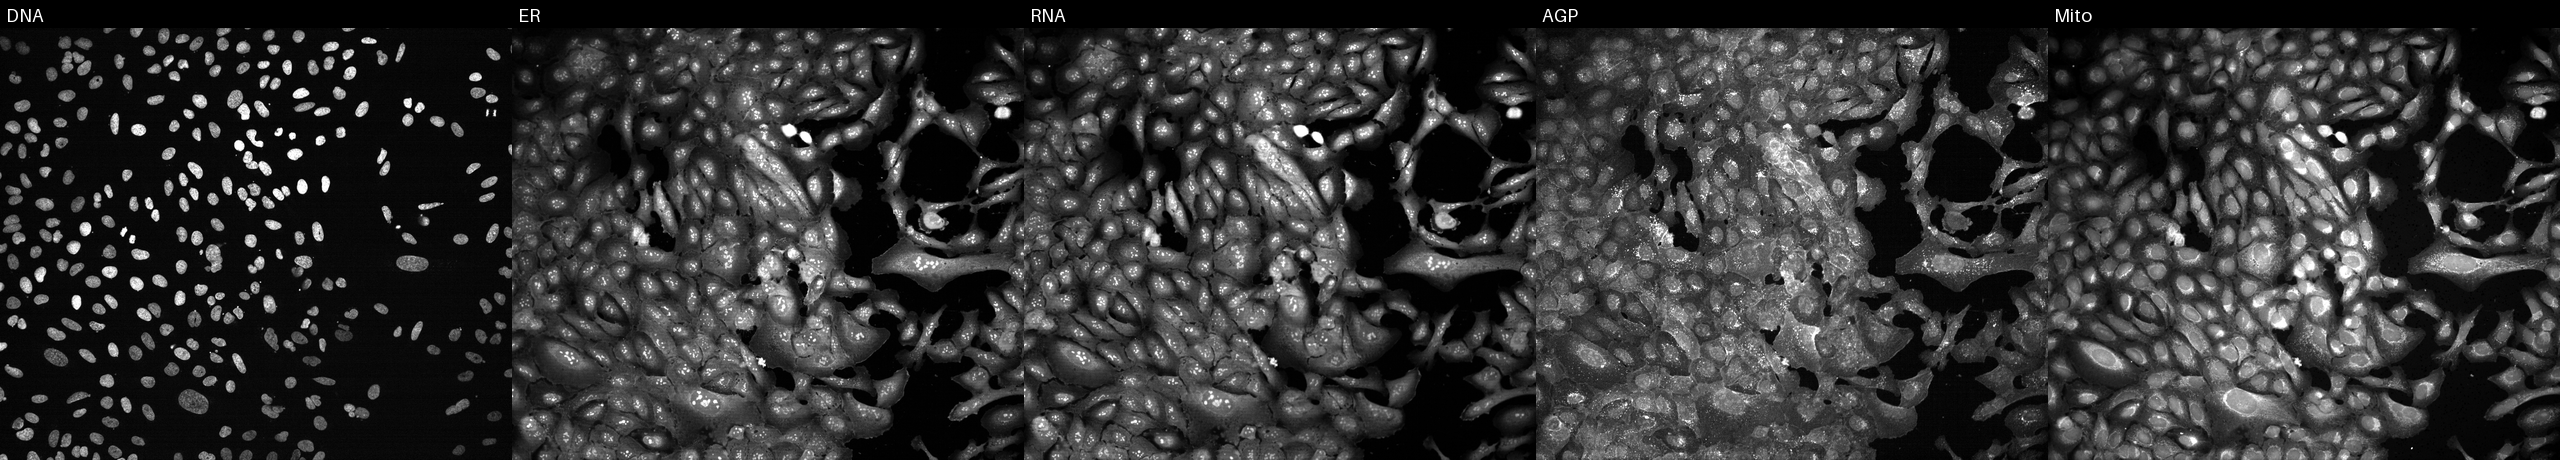
U2OS cells, Cell Painting assay, with EEF1D knocked out by CRISPR (JUMP id JCP2022_802010). From left to right: DNA (nuclei); ER (endoplasmic reticulum); RNA (nucleoli and cytoplasmic RNA); AGP (actin cytoskeleton, Golgi, and plasma membrane); Mito (mitochondria). Each panel is percentile-stretched 16-bit fluorescence. Source 13, plate CP-CC9-R1-02, well O19.